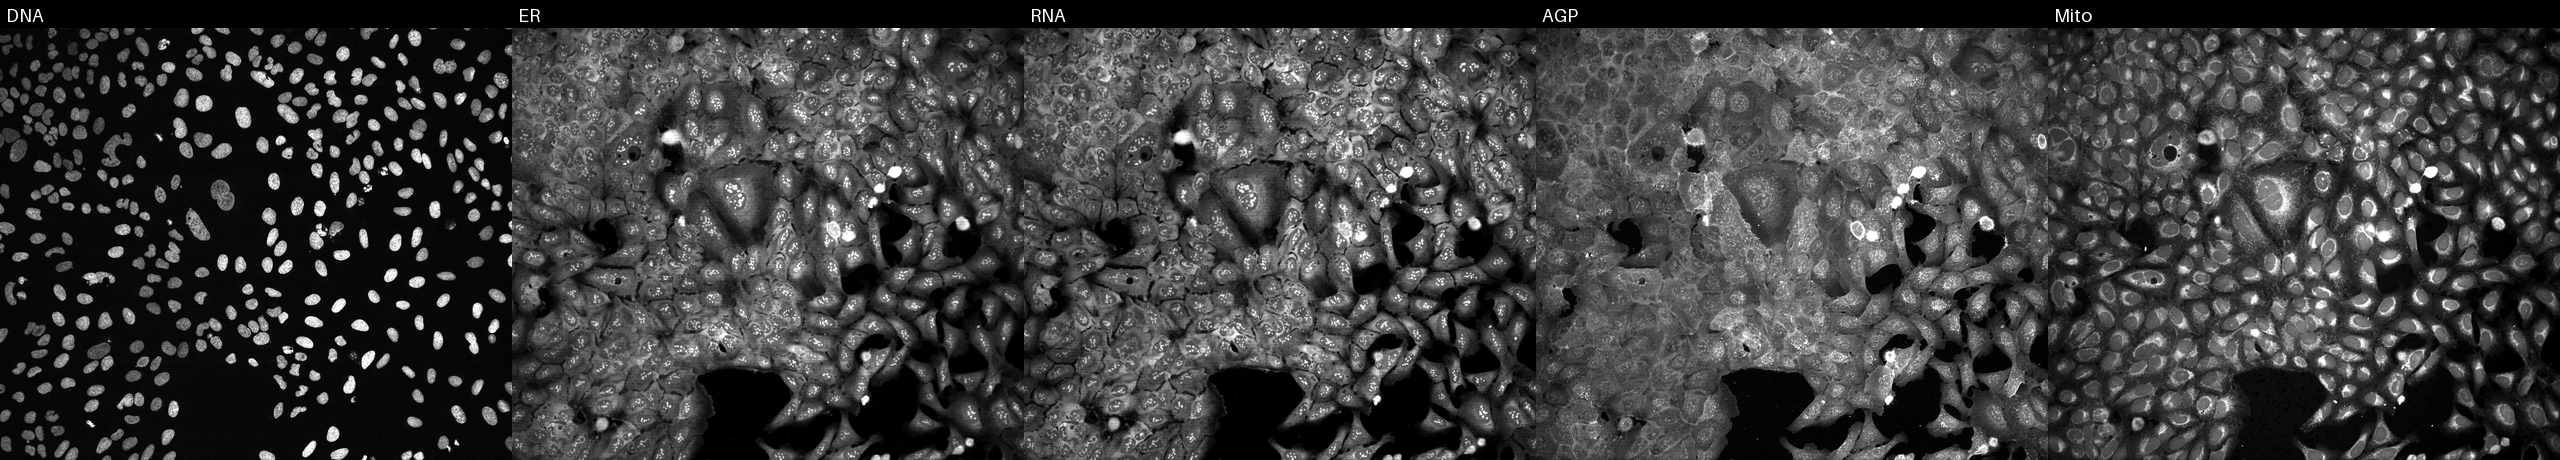
U2OS cells, Cell Painting assay, following CRISPR knockout of MTRF1. Panels show, left to right, DNA (nuclei); ER (endoplasmic reticulum); RNA (nucleoli and cytoplasmic RNA); AGP (actin cytoskeleton, Golgi, and plasma membrane); Mito (mitochondria). Each panel is percentile-stretched 16-bit fluorescence.